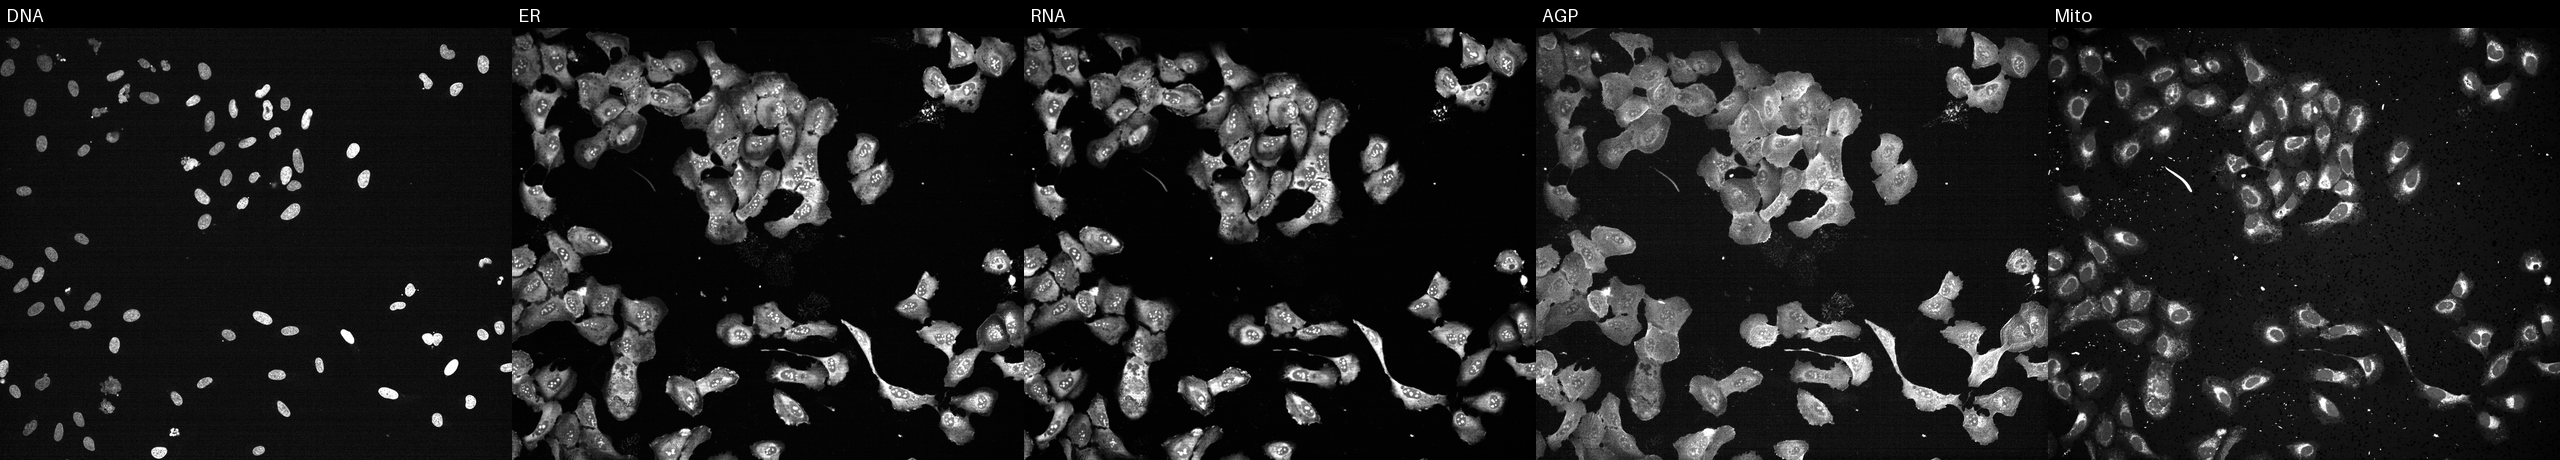
Five-channel Cell Painting image of U2OS cells exposed to the positive-control compound TC-S-7004. The five panels, left to right, show DNA (nuclei); ER (endoplasmic reticulum); RNA (nucleoli and cytoplasmic RNA); AGP (actin cytoskeleton, Golgi, and plasma membrane); Mito (mitochondria). Source 13, plate CP-CC9-R2-01, well M01.